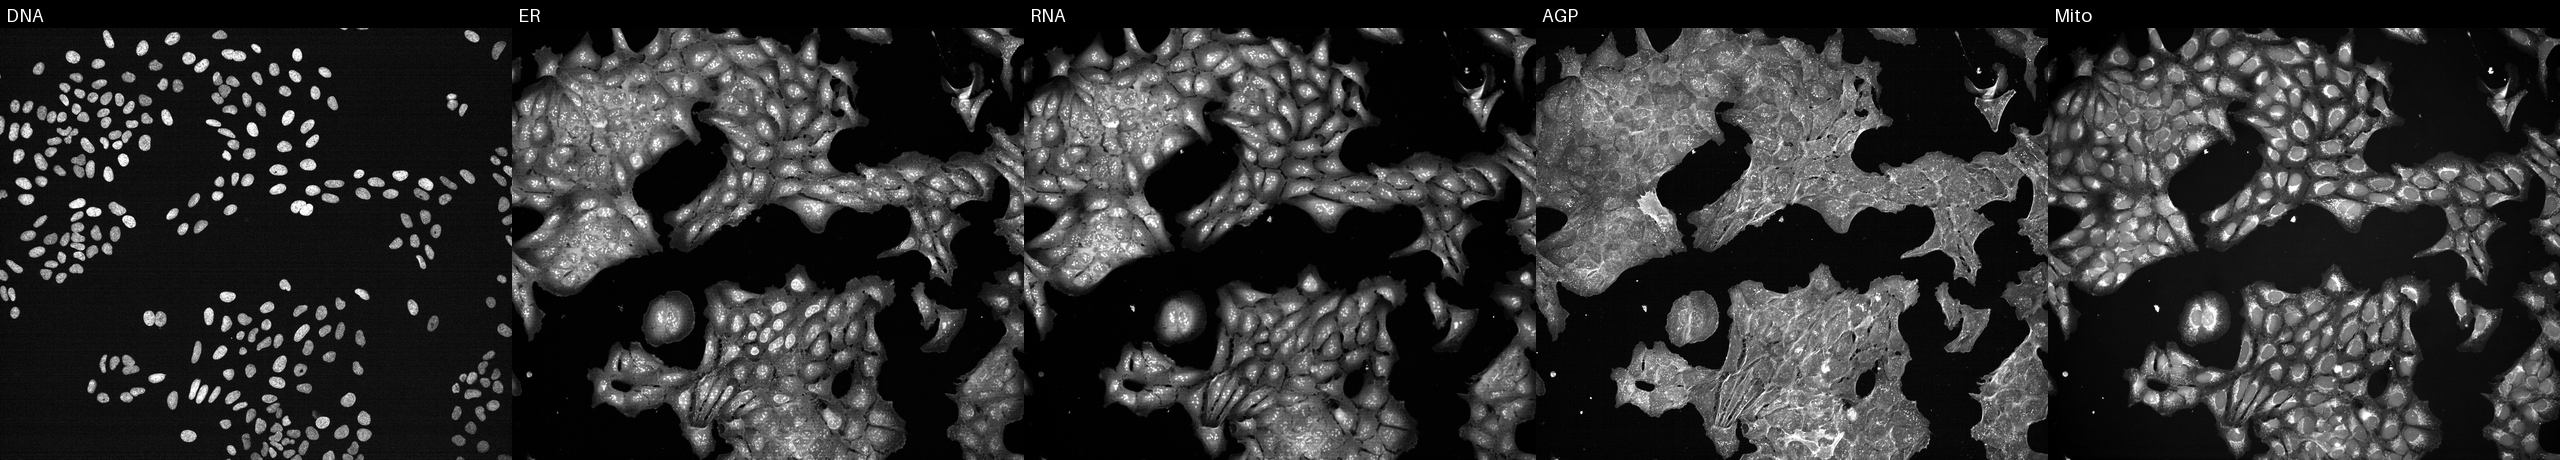
JUMP Cell Painting — TARGET2 plate. U2OS cells treated with a small-molecule compound (JUMP id JCP2022_088849). Channels (left→right): DNA, ER, RNA, AGP, and Mito.